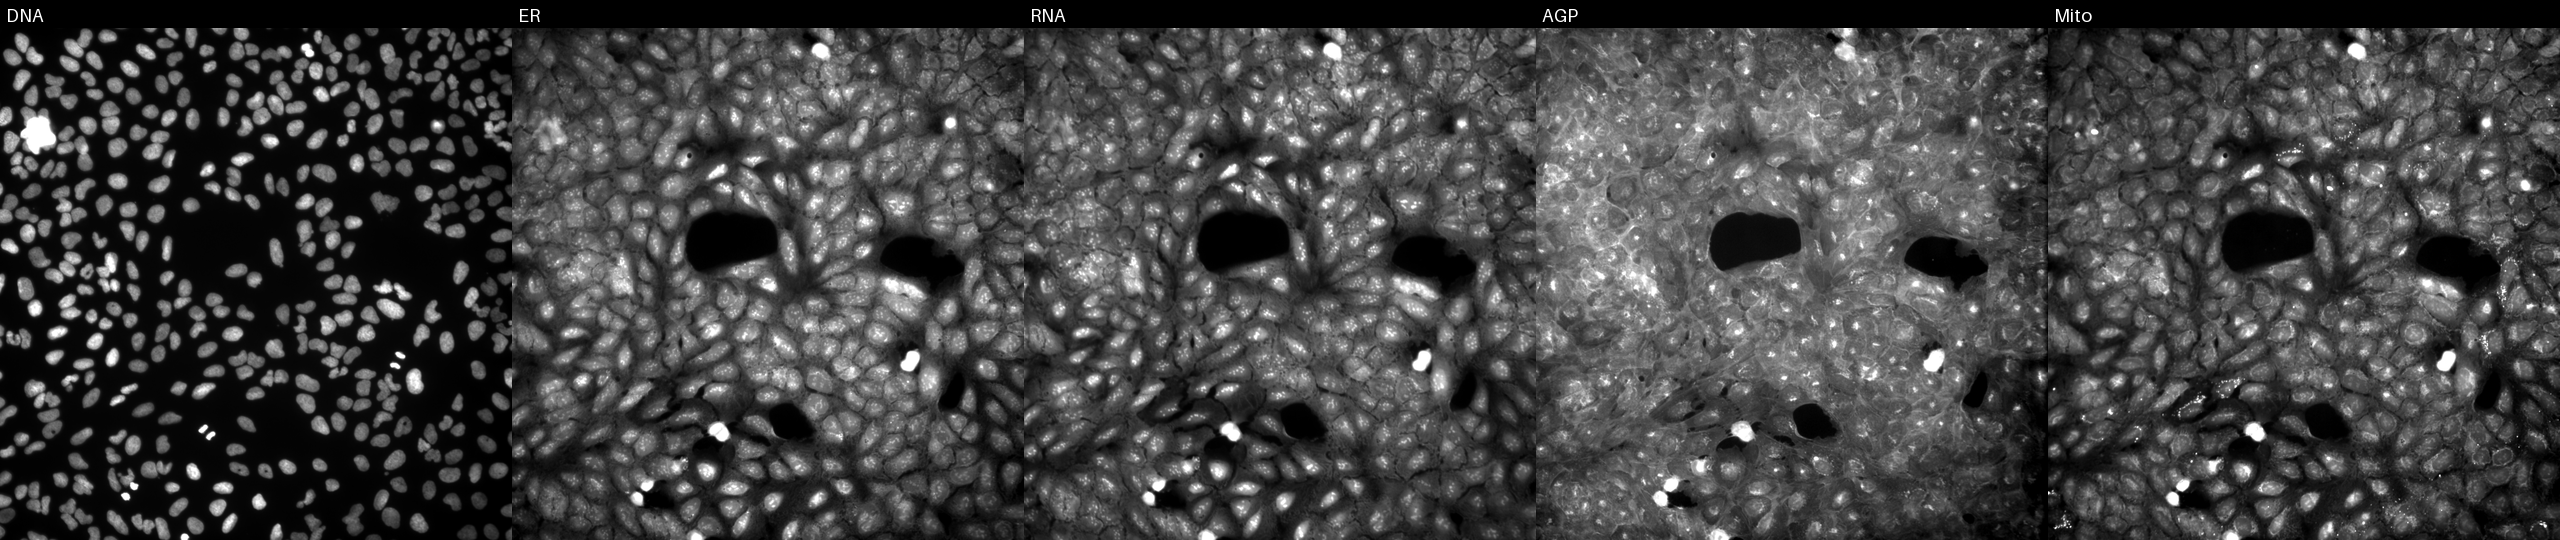
U2OS cells, Cell Painting assay, perturbed with a small-molecule compound (InChIKey ONOCFBWSGWWGAR-UHFFFAOYSA-N). From left to right: Hoechst 33342, concanavalin A, SYTO 14, phalloidin and WGA, MitoTracker. Each panel is percentile-stretched 16-bit fluorescence.